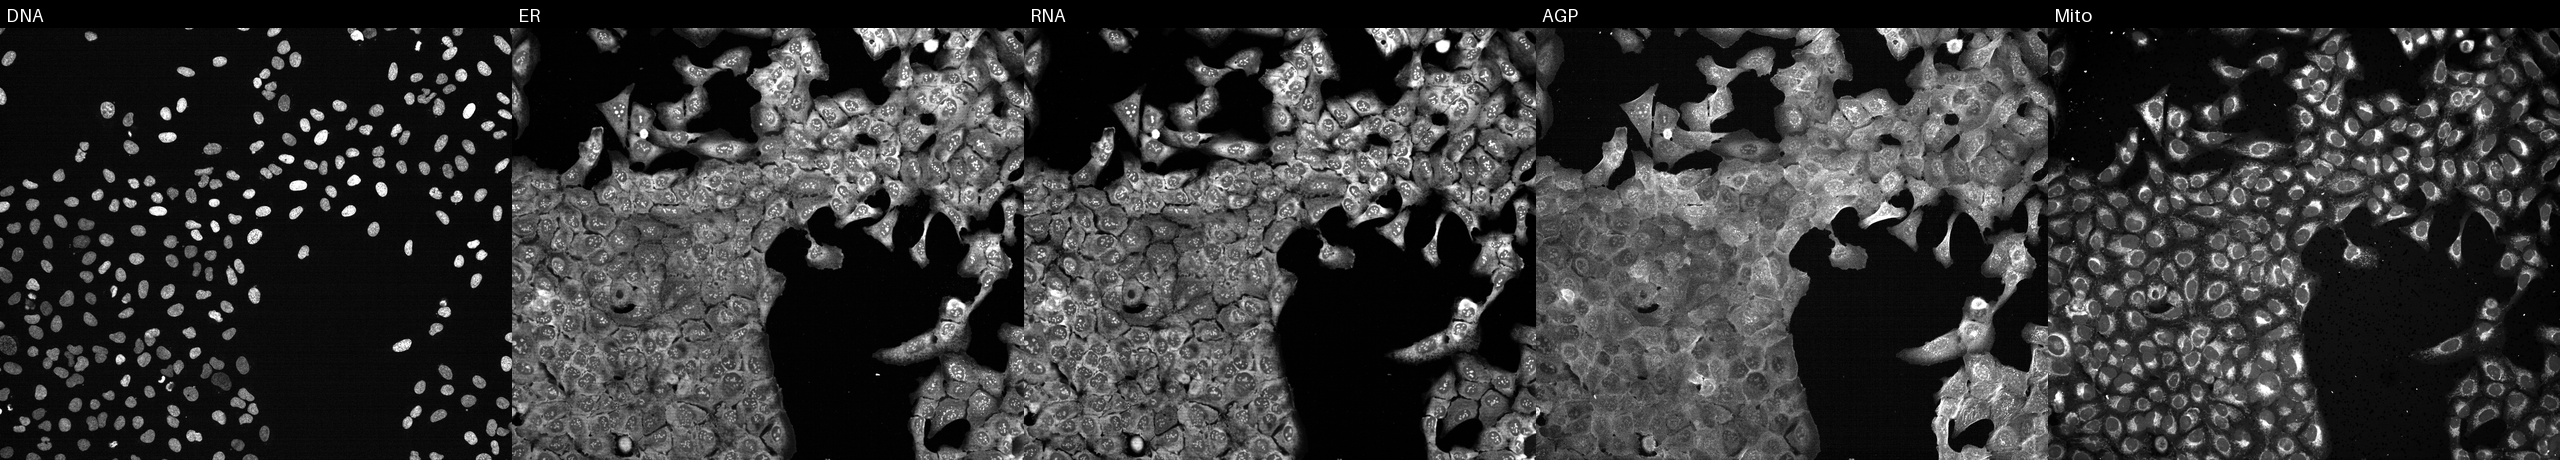
U2OS cells, Cell Painting assay, following CRISPR knockout of ABHD14A. Panels show, left to right, Hoechst 33342, concanavalin A, SYTO 14, phalloidin and WGA, MitoTracker. Each panel is percentile-stretched 16-bit fluorescence.